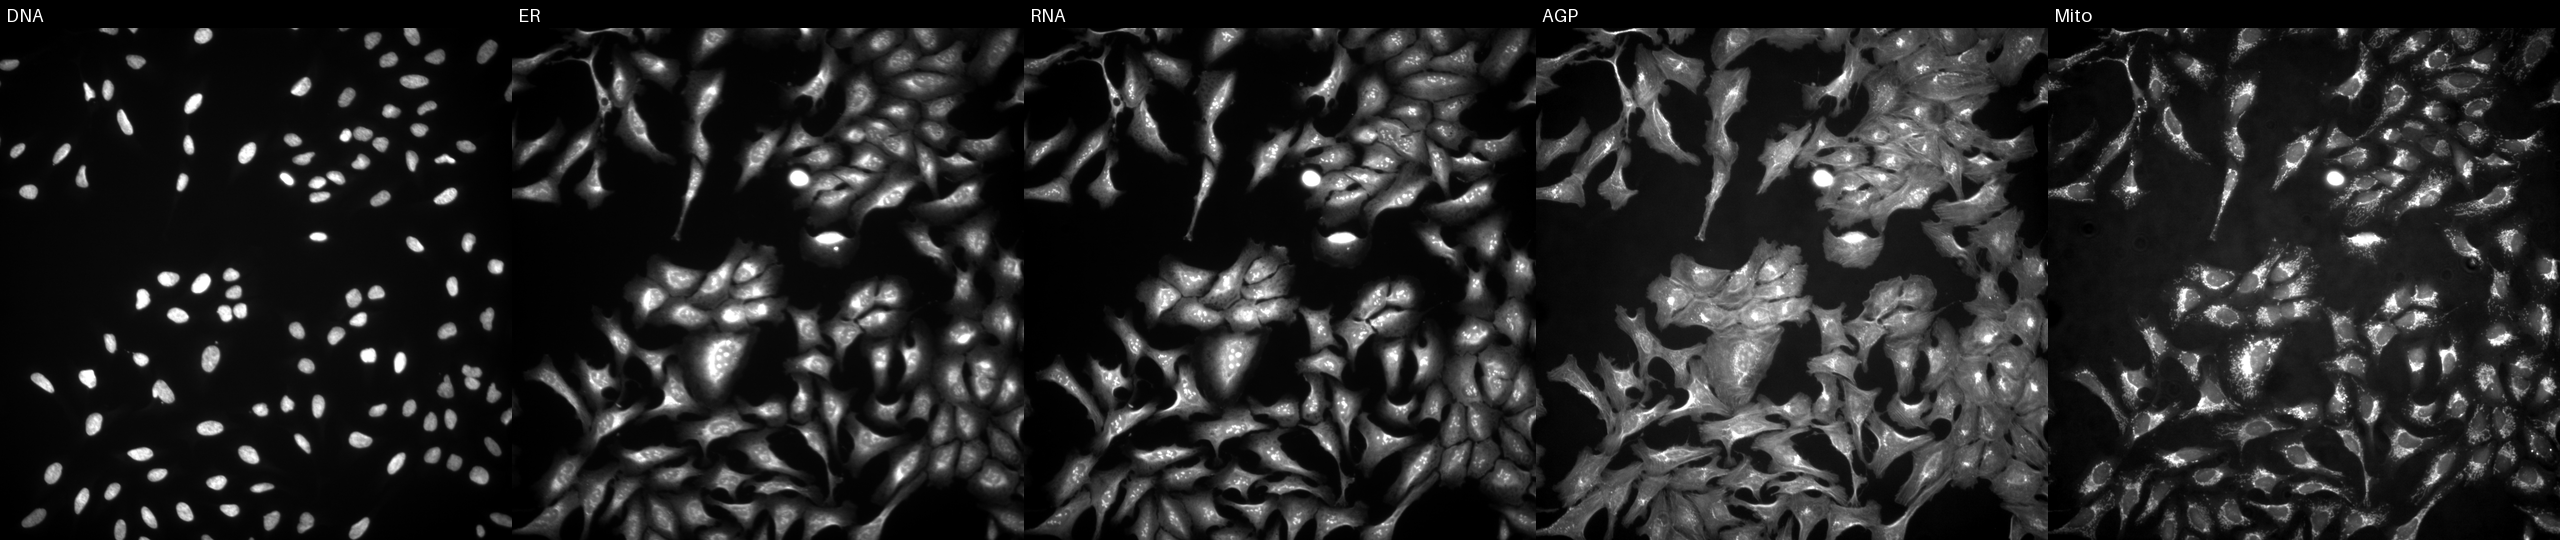
U2OS cells, Cell Painting assay, overexpressing BSPRY via ORF transduction (JUMP id JCP2022_911275). Channels (left→right): Hoechst 33342, concanavalin A, SYTO 14, phalloidin and WGA, MitoTracker. Each panel is percentile-stretched 16-bit fluorescence.